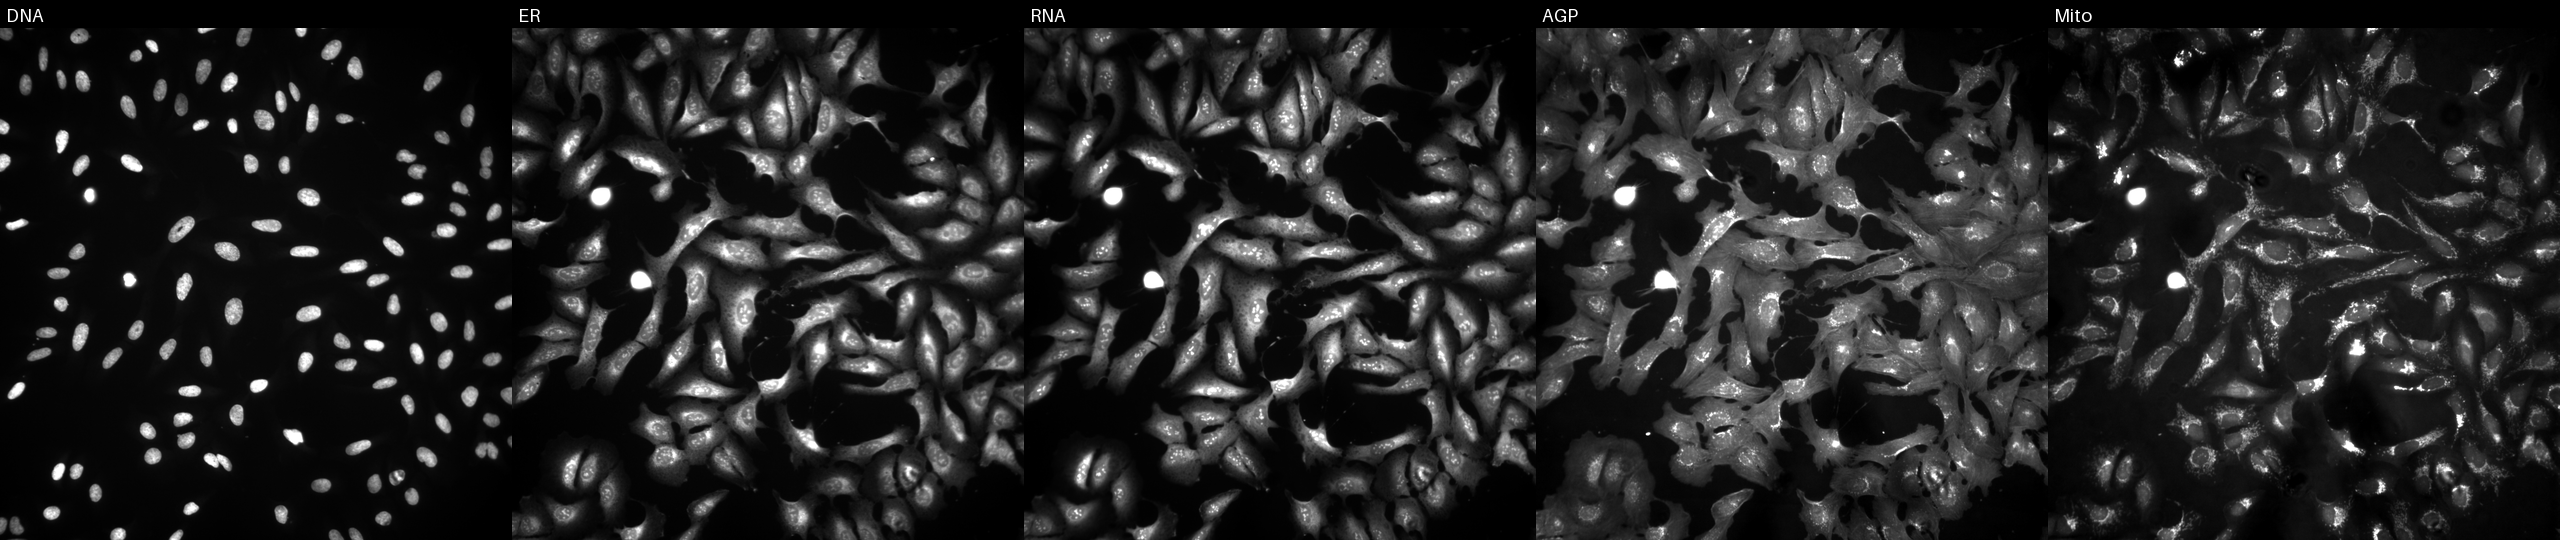
JUMP Cell Painting — ORF plate. U2OS cells overexpressing LARS2 via ORF transduction (JUMP id JCP2022_907360). Channels (left→right): Hoechst 33342, concanavalin A, SYTO 14, phalloidin and WGA, MitoTracker.